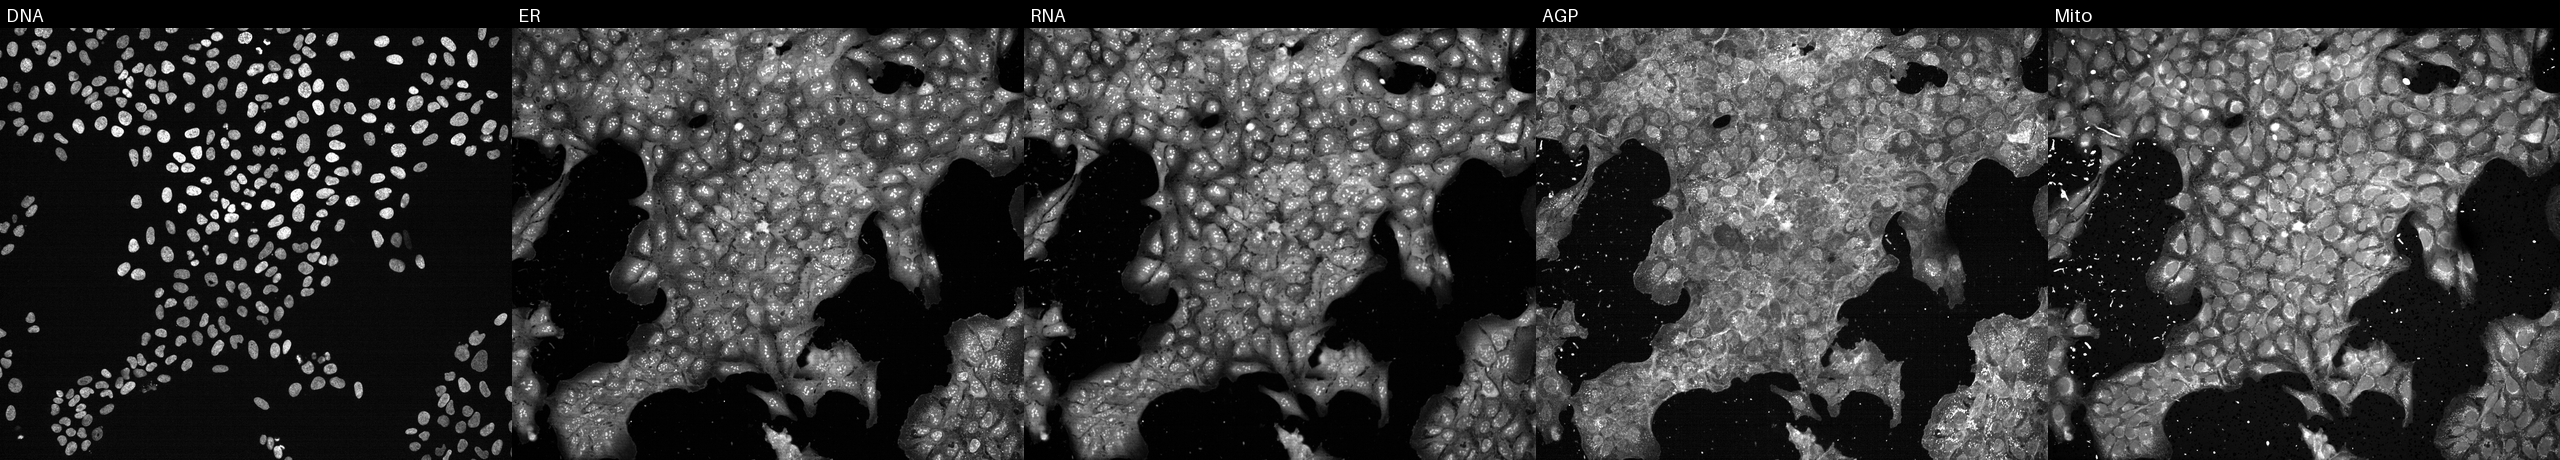
Panels show, left to right, DNA (nuclei); ER (endoplasmic reticulum); RNA (nucleoli and cytoplasmic RNA); AGP (actin cytoskeleton, Golgi, and plasma membrane); Mito (mitochondria). U2OS osteosarcoma cells exposed to the positive-control compound LY2109761. Cell Painting assay, JUMP-CP dataset. Source 13, plate CP-CC9-R1-01, well M01.